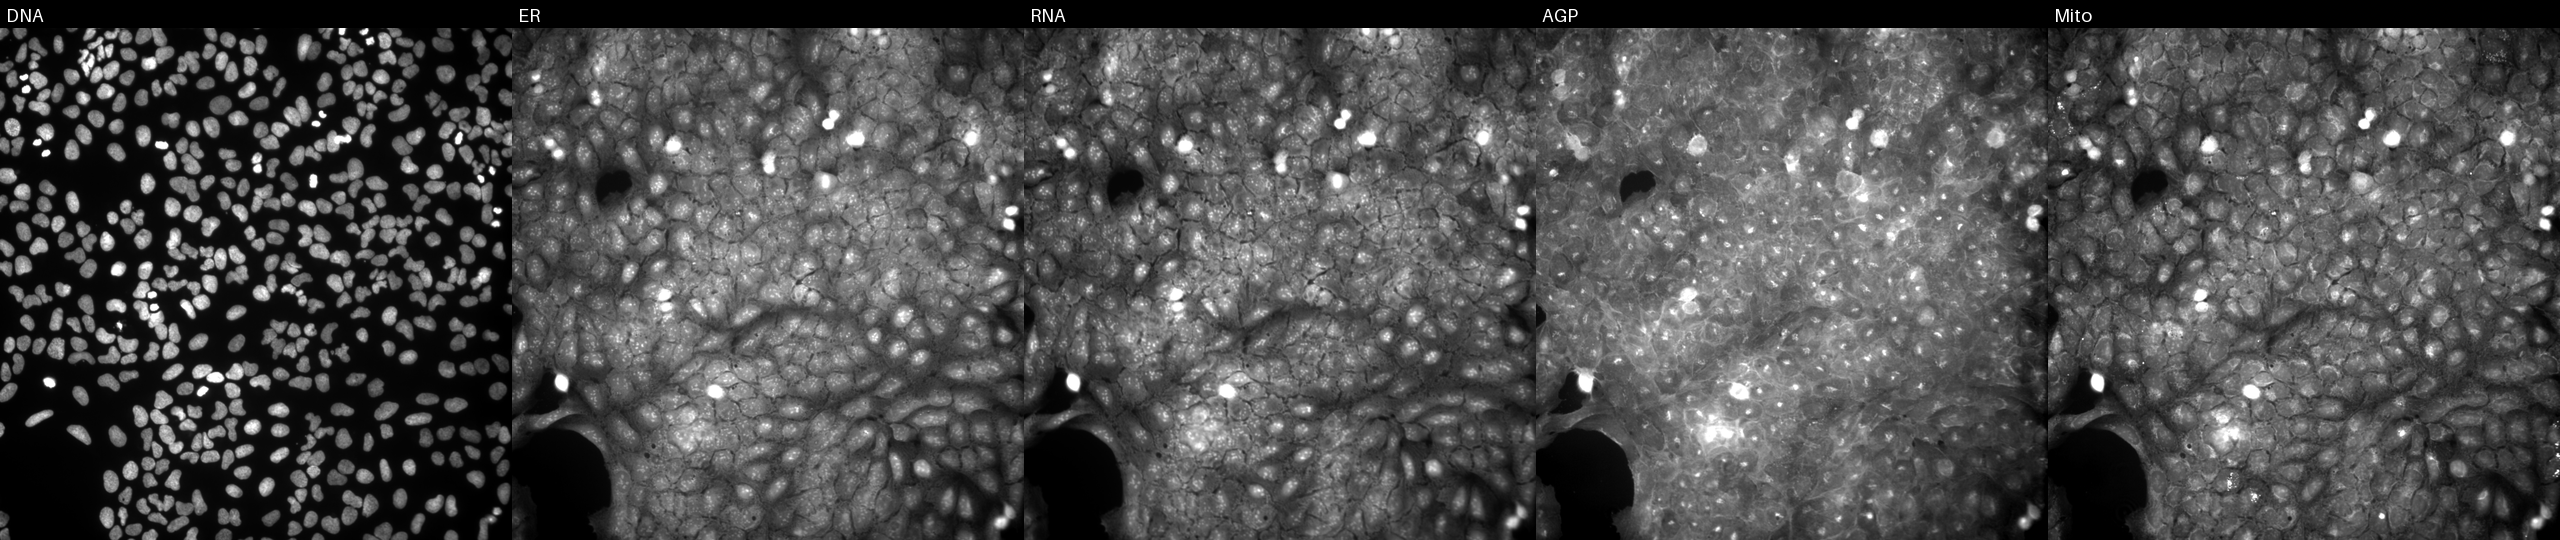
High-content fluorescence microscopy (Cell Painting). Cell line: U2OS. Perturbation: perturbed with a small-molecule compound. The five panels, left to right, show DNA (nuclei); ER (endoplasmic reticulum); RNA (nucleoli and cytoplasmic RNA); AGP (actin cytoskeleton, Golgi, and plasma membrane); Mito (mitochondria).